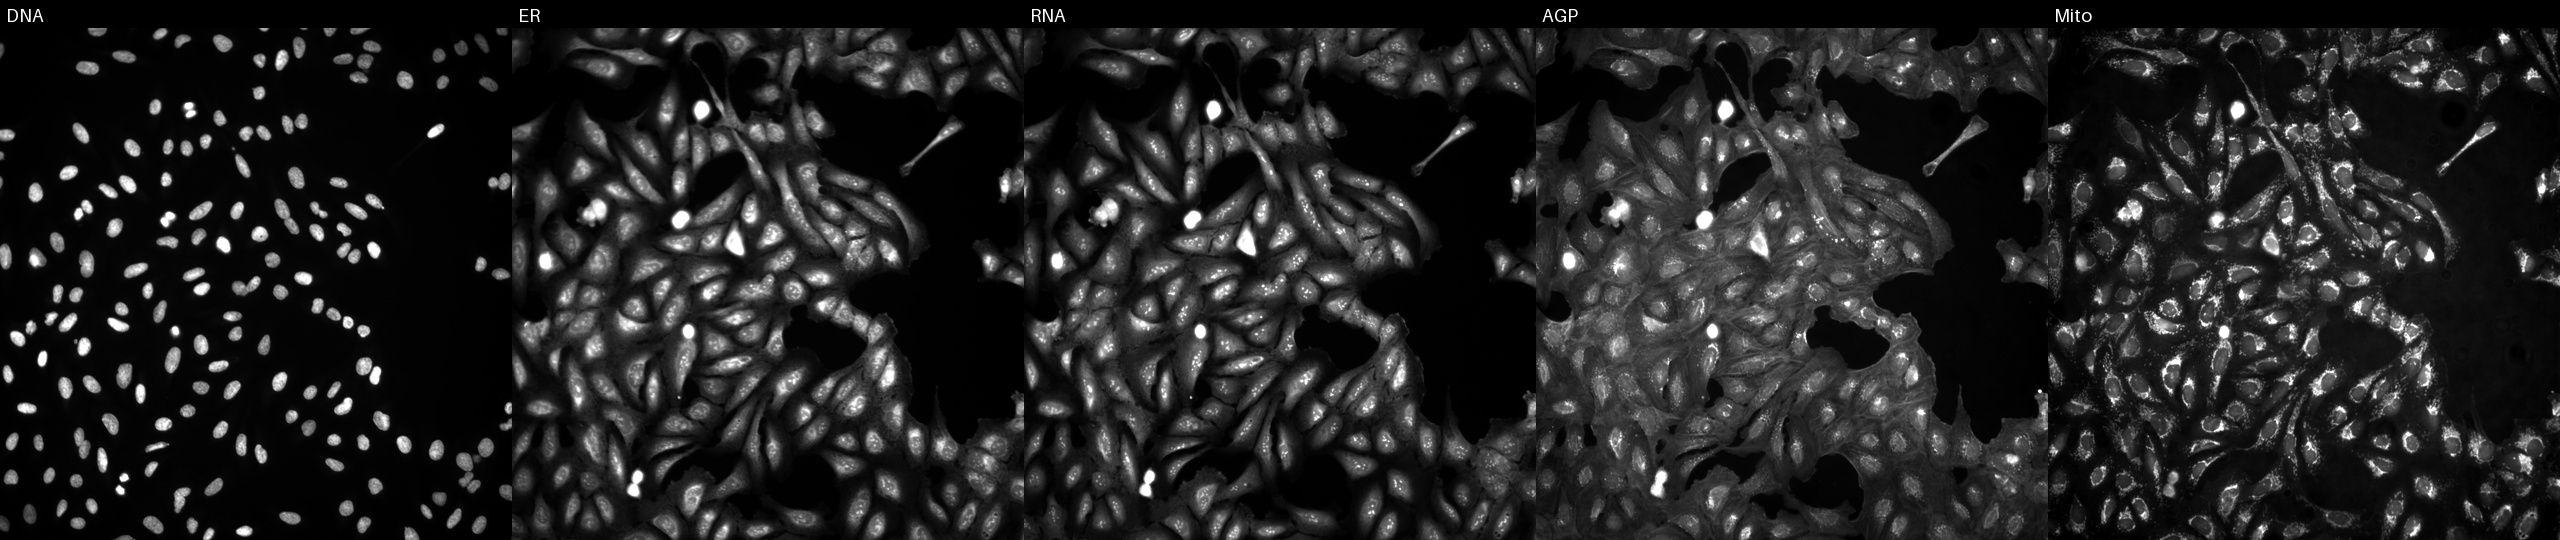
This image strip shows the five Cell Painting channels for a single field of U2OS cells in an empty control well (no perturbation) (JUMP id JCP2022_999999). The five panels, left to right, show Hoechst 33342, concanavalin A, SYTO 14, phalloidin and WGA, MitoTracker.